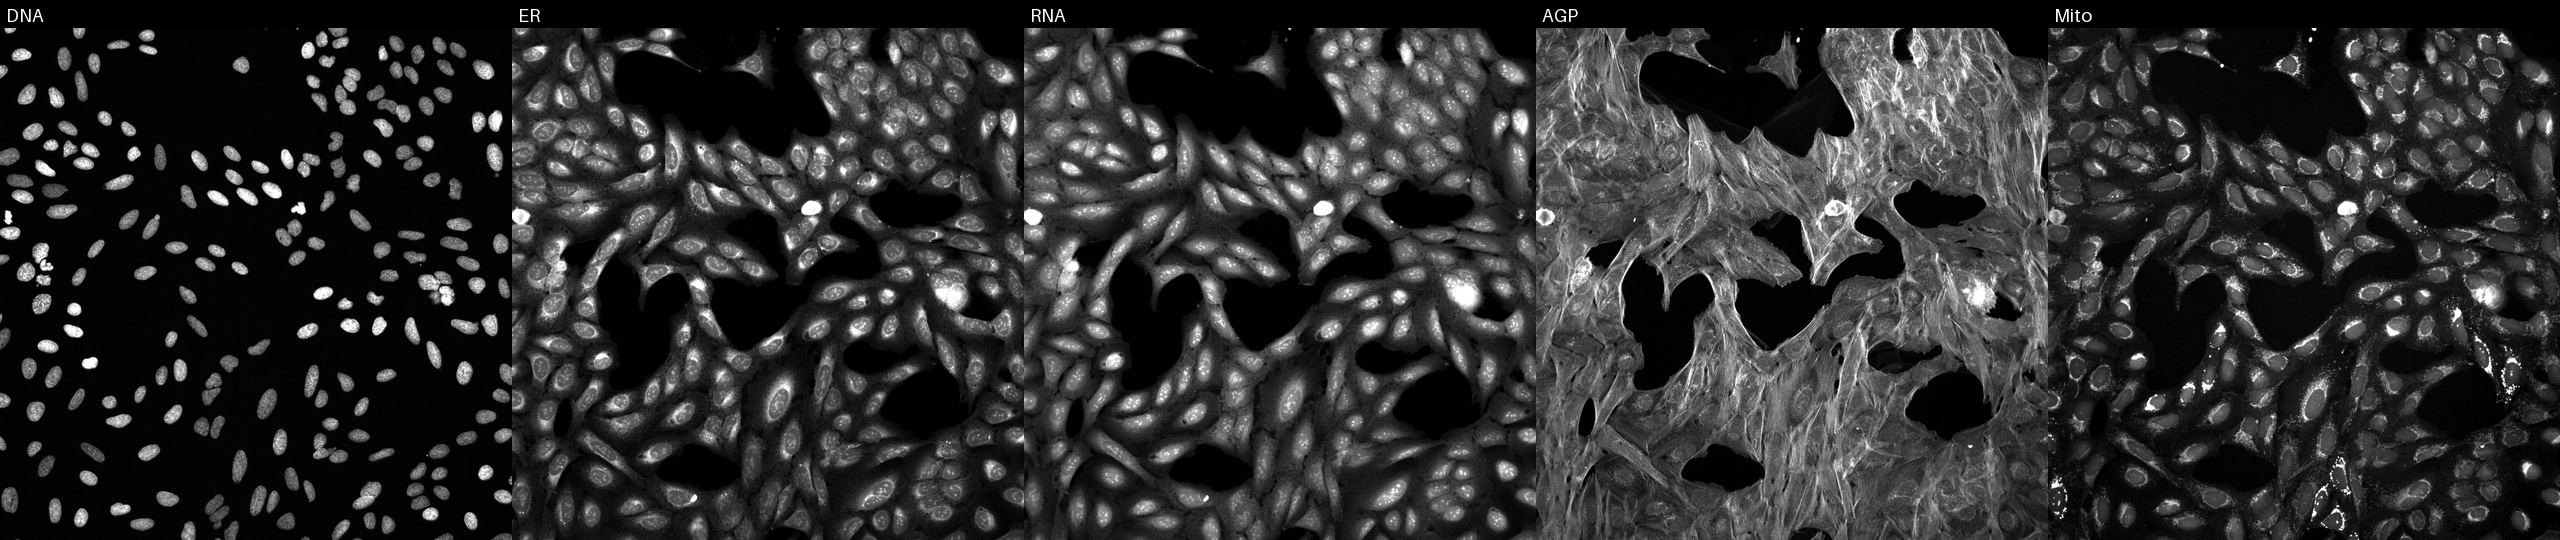
This image strip shows the five Cell Painting channels for a single field of U2OS cells exposed to a small-molecule compound. From left to right: Hoechst 33342, concanavalin A, SYTO 14, phalloidin and WGA, MitoTracker. Source 6, plate 110000293093, well L21.